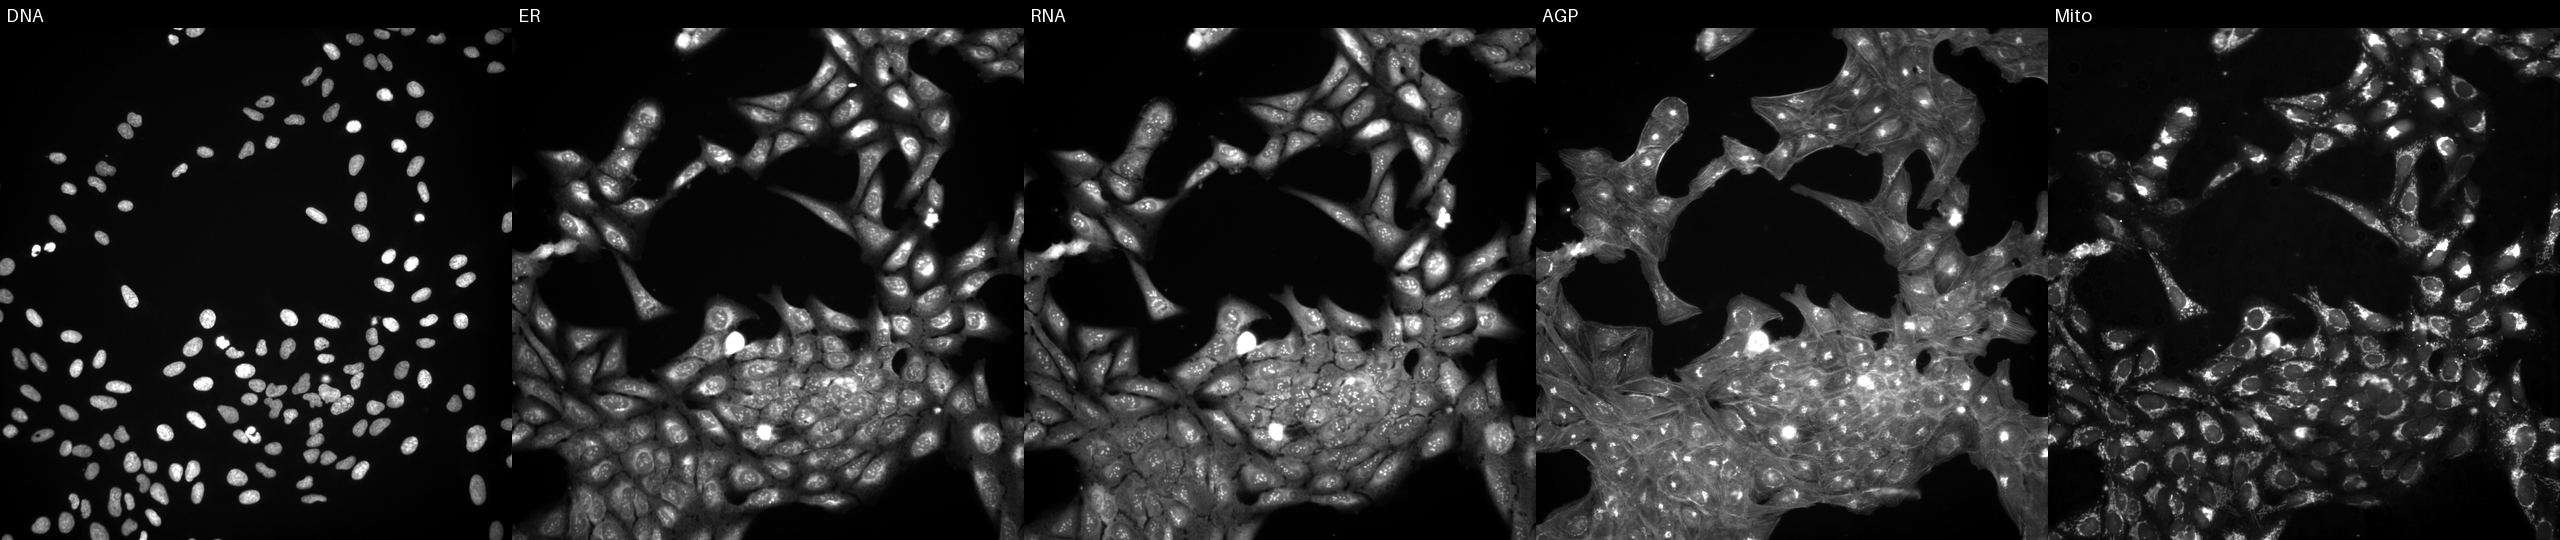
This image strip shows the five Cell Painting channels for a single field of U2OS cells treated with a small-molecule compound (InChIKey NMUSYJAQQFHJEW-UHFFFAOYSA-N) (JUMP id JCP2022_060040). From left to right: Hoechst 33342, concanavalin A, SYTO 14, phalloidin and WGA, MitoTracker. Source 3, plate JCPQC052, well H20.